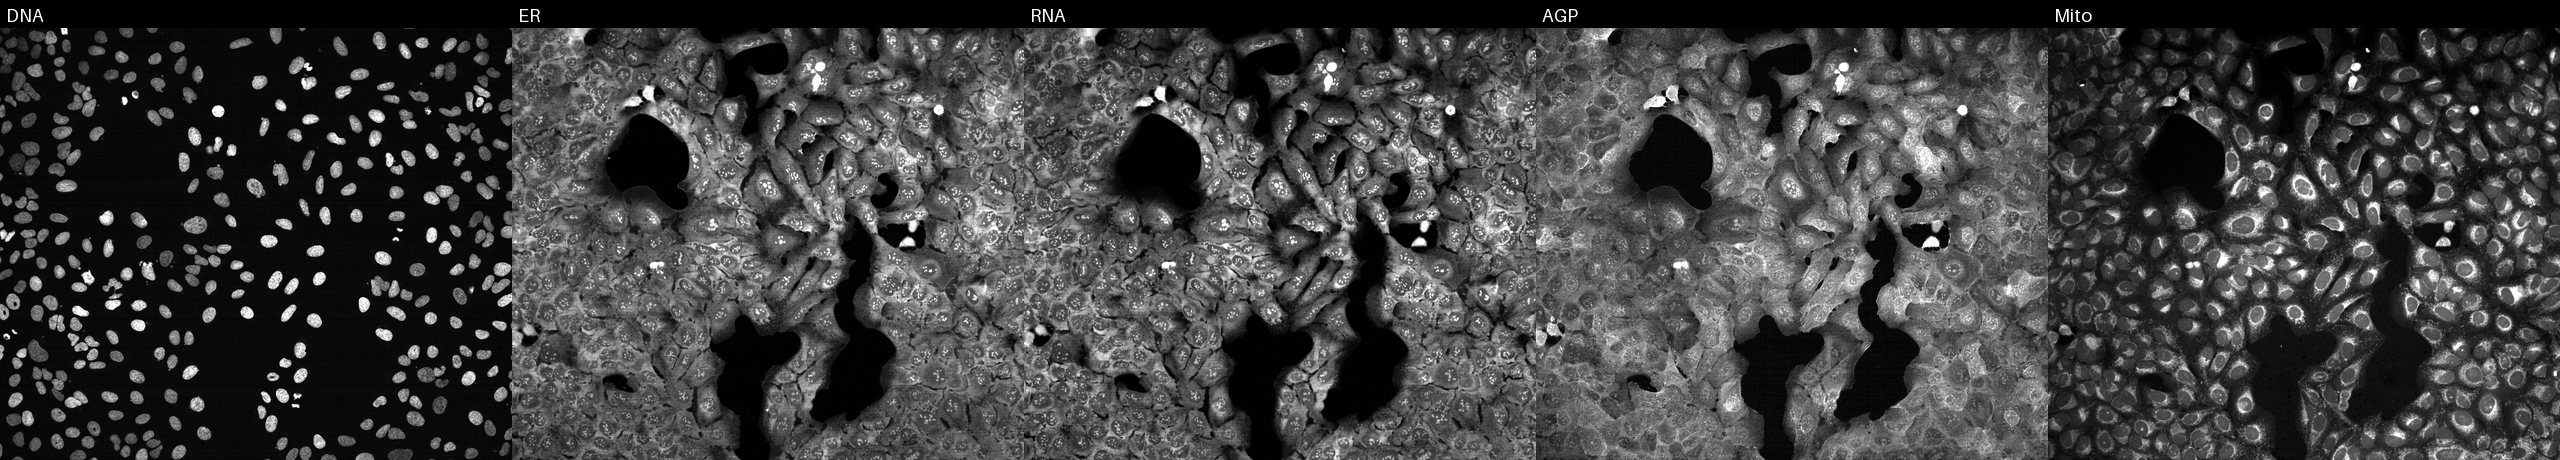
JUMP Cell Painting — CRISPR plate. U2OS cells following CRISPR knockout of SAMHD1. From left to right: Hoechst 33342, concanavalin A, SYTO 14, phalloidin and WGA, MitoTracker.